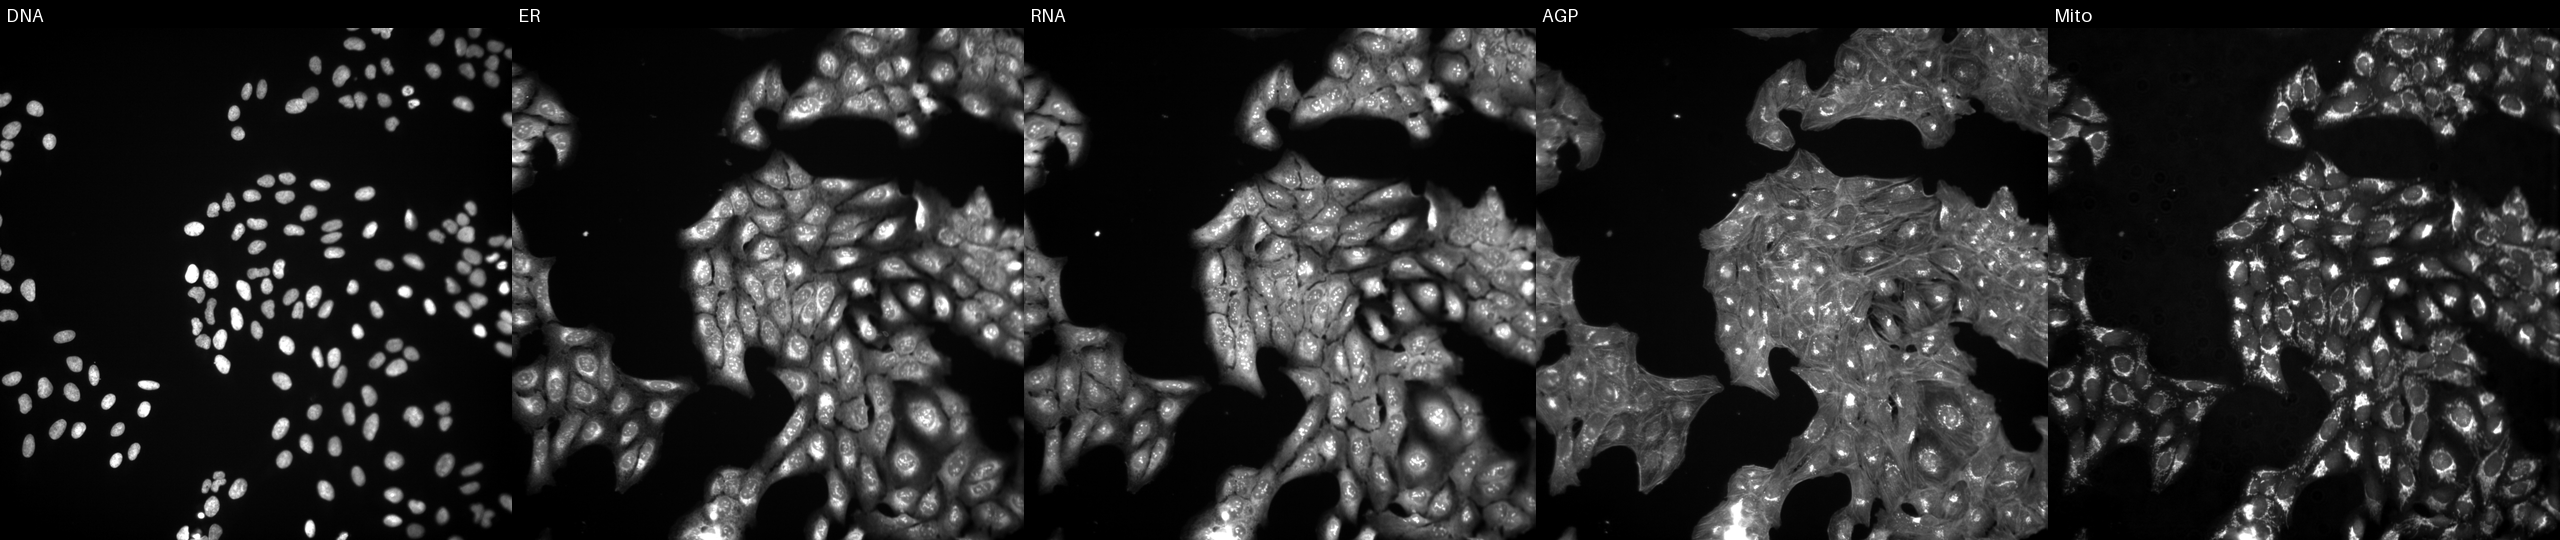
Five-channel Cell Painting image of U2OS cells perturbed with a small-molecule compound (InChIKey UMUPQWIGCOZEOY-UHFFFAOYSA-N) (JUMP id JCP2022_090205). From left to right: DNA (nuclei); ER (endoplasmic reticulum); RNA (nucleoli and cytoplasmic RNA); AGP (actin cytoskeleton, Golgi, and plasma membrane); Mito (mitochondria). Source 3, plate JCPQC052, well D24.